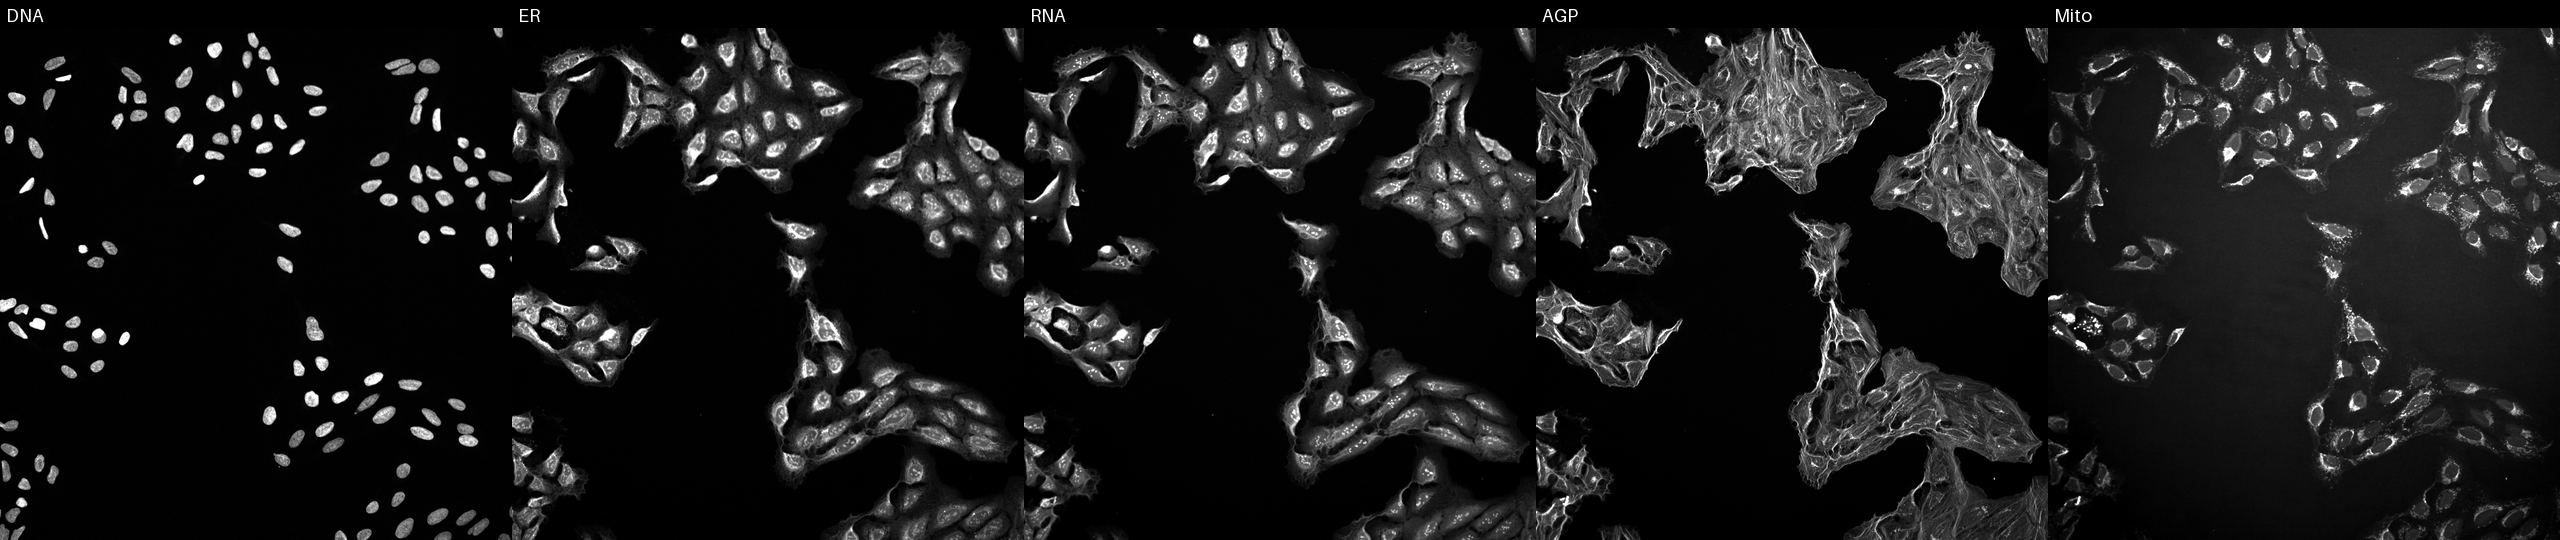
JUMP Cell Painting — TARGET2 plate. U2OS cells exposed to DMSO alone as a negative control. From left to right: DNA (nuclei); ER (endoplasmic reticulum); RNA (nucleoli and cytoplasmic RNA); AGP (actin cytoskeleton, Golgi, and plasma membrane); Mito (mitochondria).